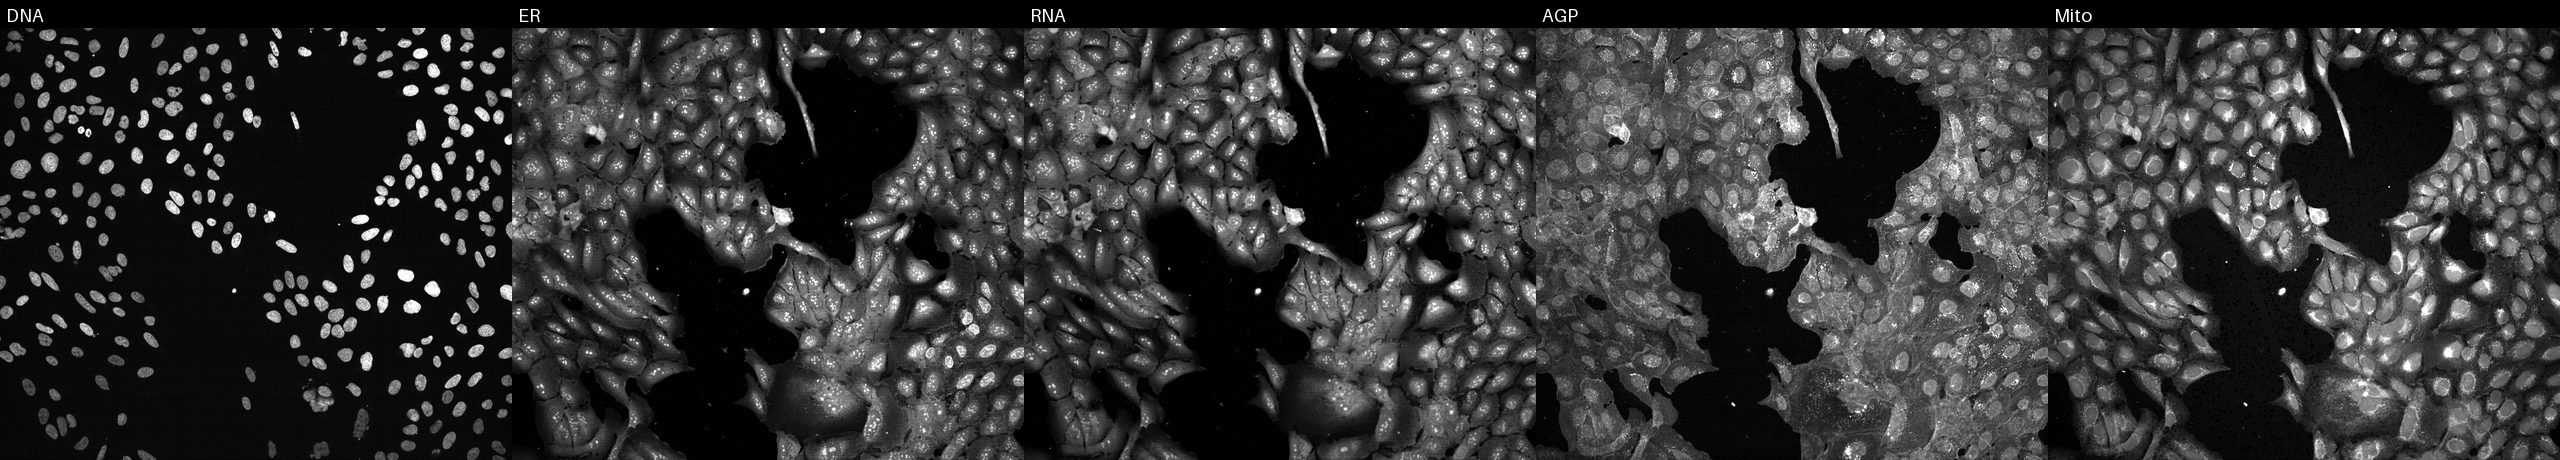
Five-channel Cell Painting image of U2OS cells with XRCC2 knocked out by CRISPR (JUMP id JCP2022_807717). Panels show, left to right, DNA (nuclei); ER (endoplasmic reticulum); RNA (nucleoli and cytoplasmic RNA); AGP (actin cytoskeleton, Golgi, and plasma membrane); Mito (mitochondria). Source 13, plate CP-CC9-R1-02, well A12.